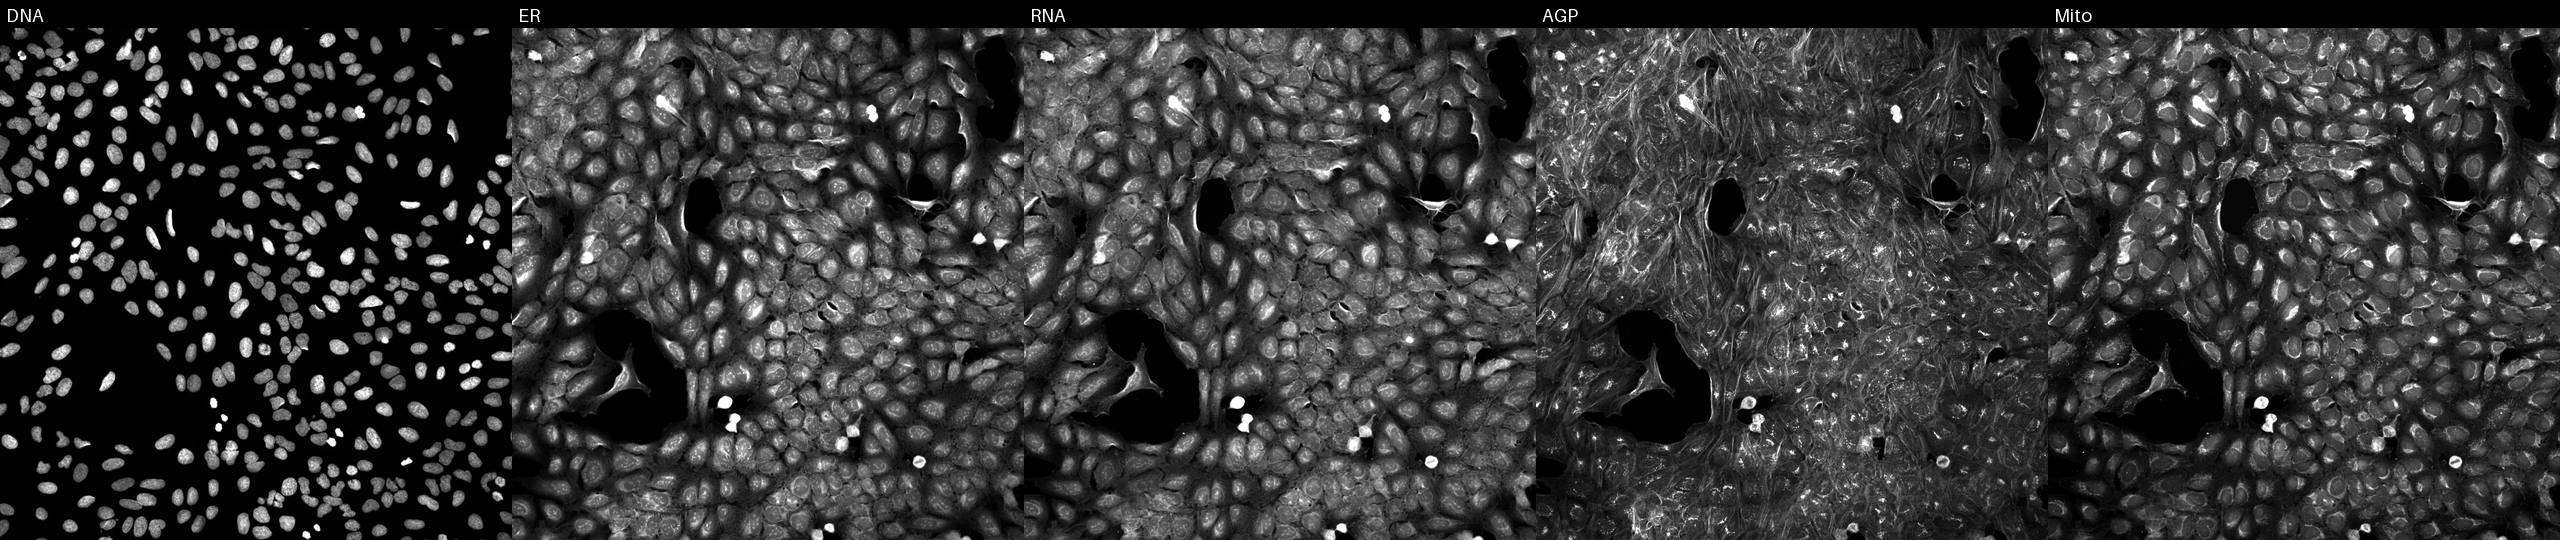
High-content fluorescence microscopy (Cell Painting). Cell line: U2OS. Perturbation: treated with a small-molecule compound. Channels (left→right): DNA (nuclei); ER (endoplasmic reticulum); RNA (nucleoli and cytoplasmic RNA); AGP (actin cytoskeleton, Golgi, and plasma membrane); Mito (mitochondria). Source 5, plate APTJUM106, well K17.